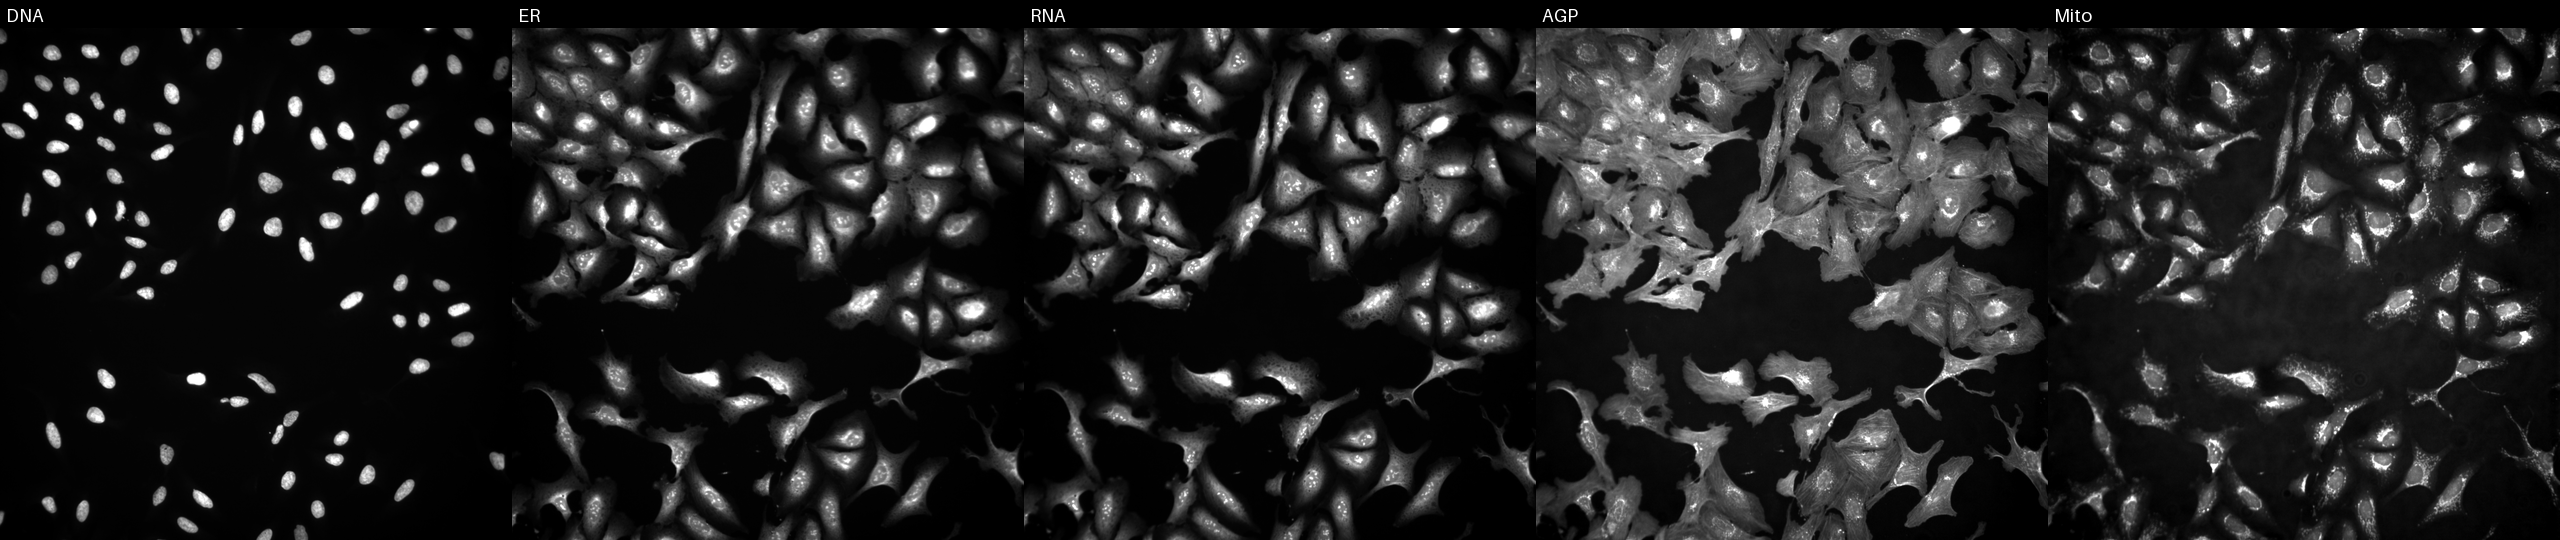
High-content fluorescence microscopy (Cell Painting). Cell line: U2OS. Perturbation: overexpressing ROR2 via ORF transduction. Channels (left→right): DNA, ER, RNA, AGP, and Mito.